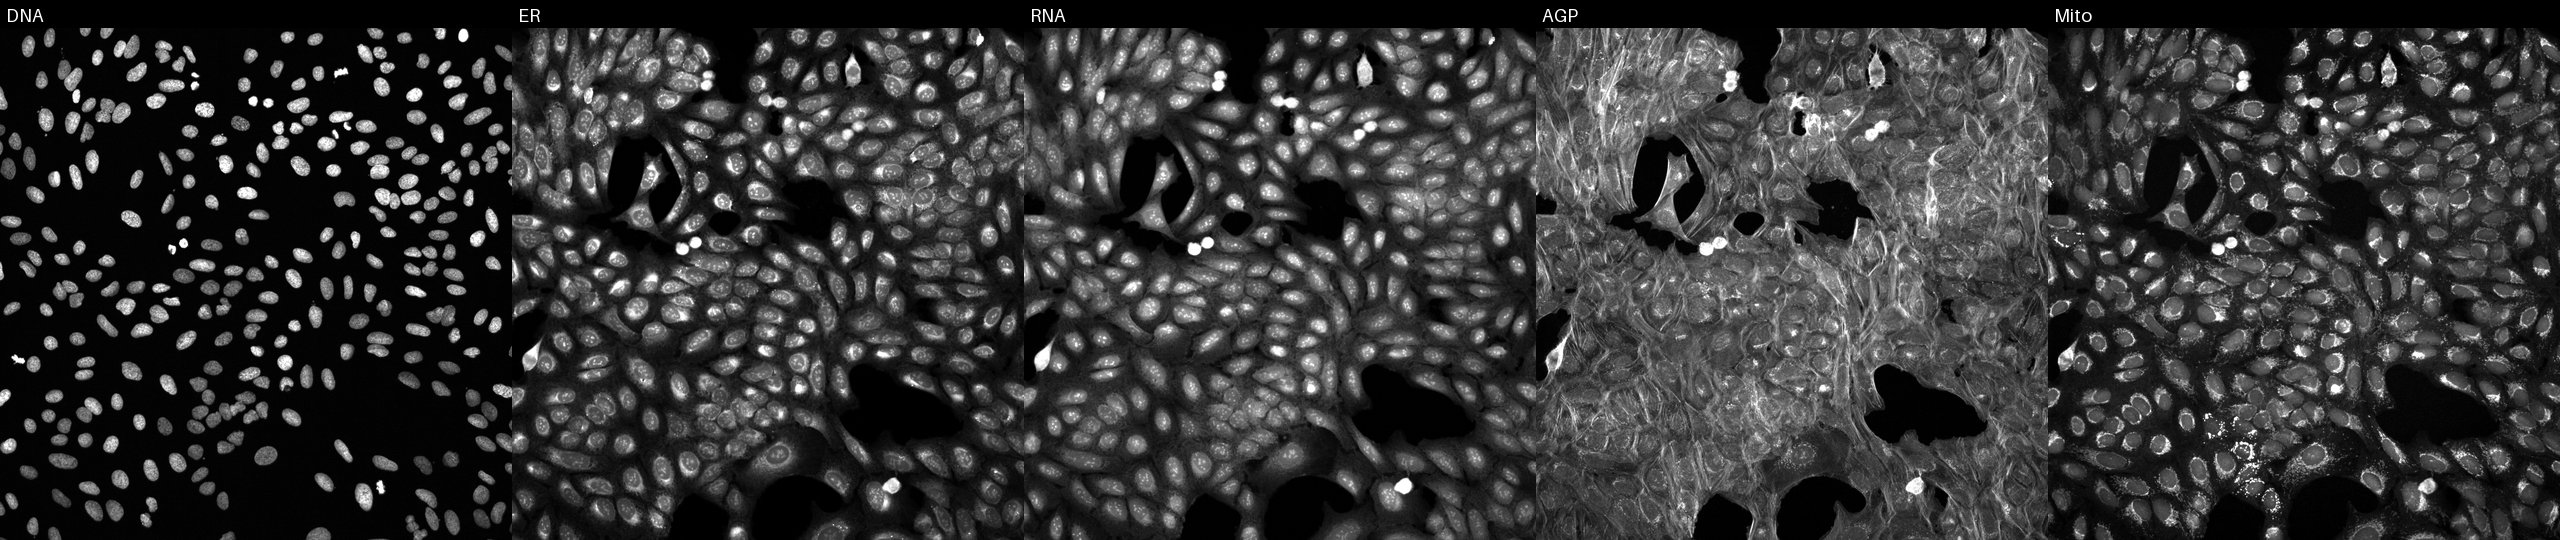
Five-channel Cell Painting image of U2OS cells perturbed with a small-molecule compound (InChIKey FNYLWPVRPXGIIP-UHFFFAOYSA-N) (JUMP id JCP2022_021857). Panels show, left to right, DNA, ER, RNA, AGP, and Mito. Source 6, plate 110000294901, well F01.